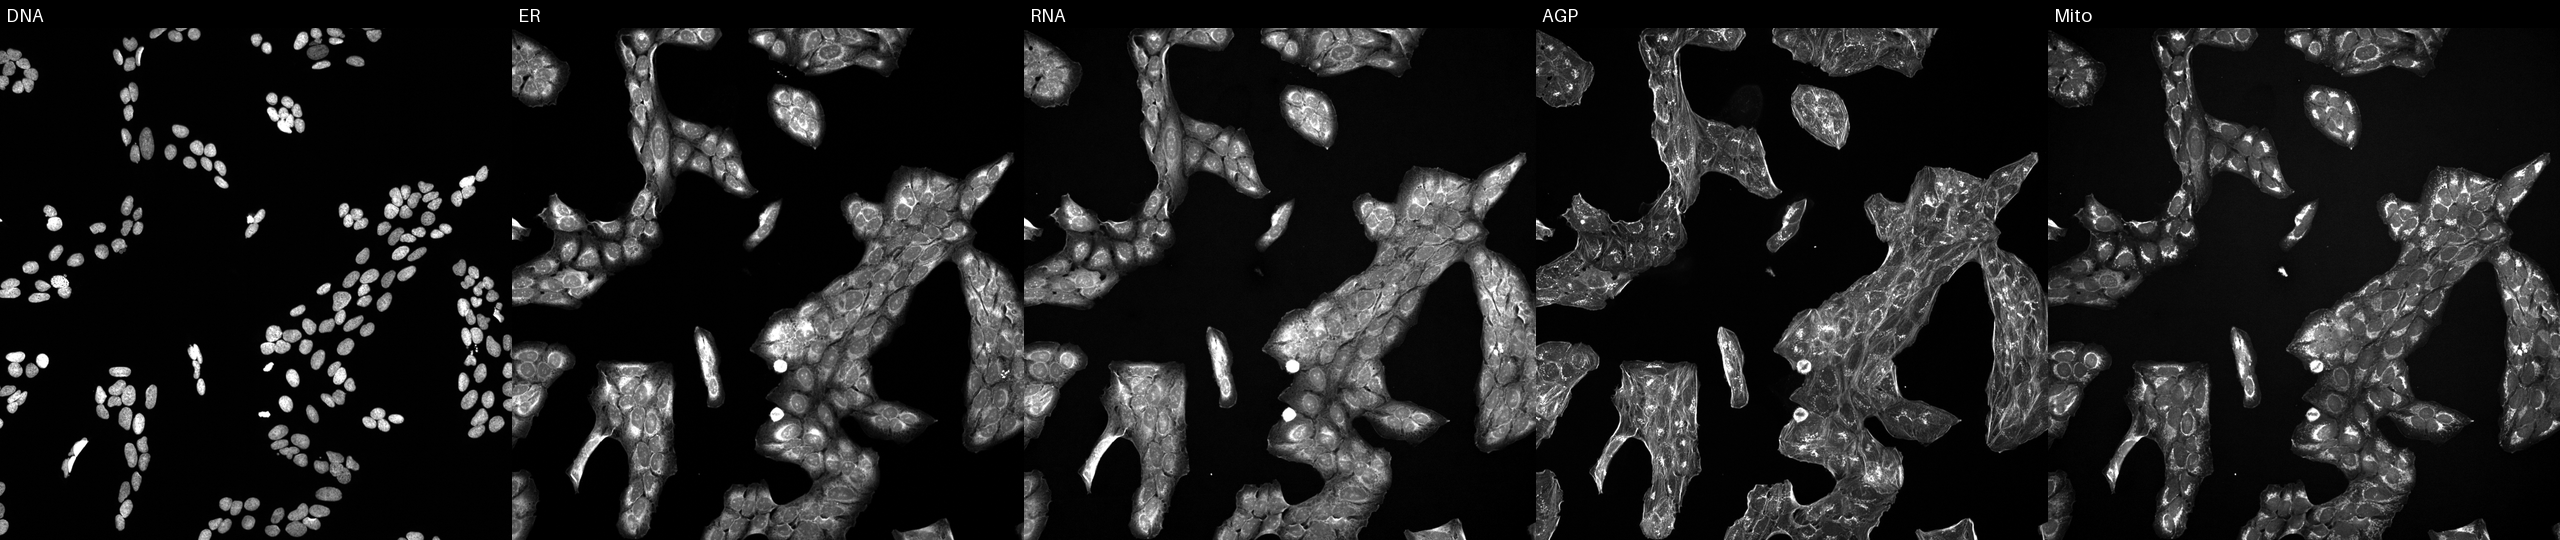
From left to right: DNA, ER, RNA, AGP, and Mito. U2OS osteosarcoma cells perturbed with a small-molecule compound (InChIKey PBBRWFOVCUAONR-UHFFFAOYSA-N) (JUMP id JCP2022_067432). Cell Painting assay, JUMP-CP dataset. Source 5, plate ACPJUM012, well C03.